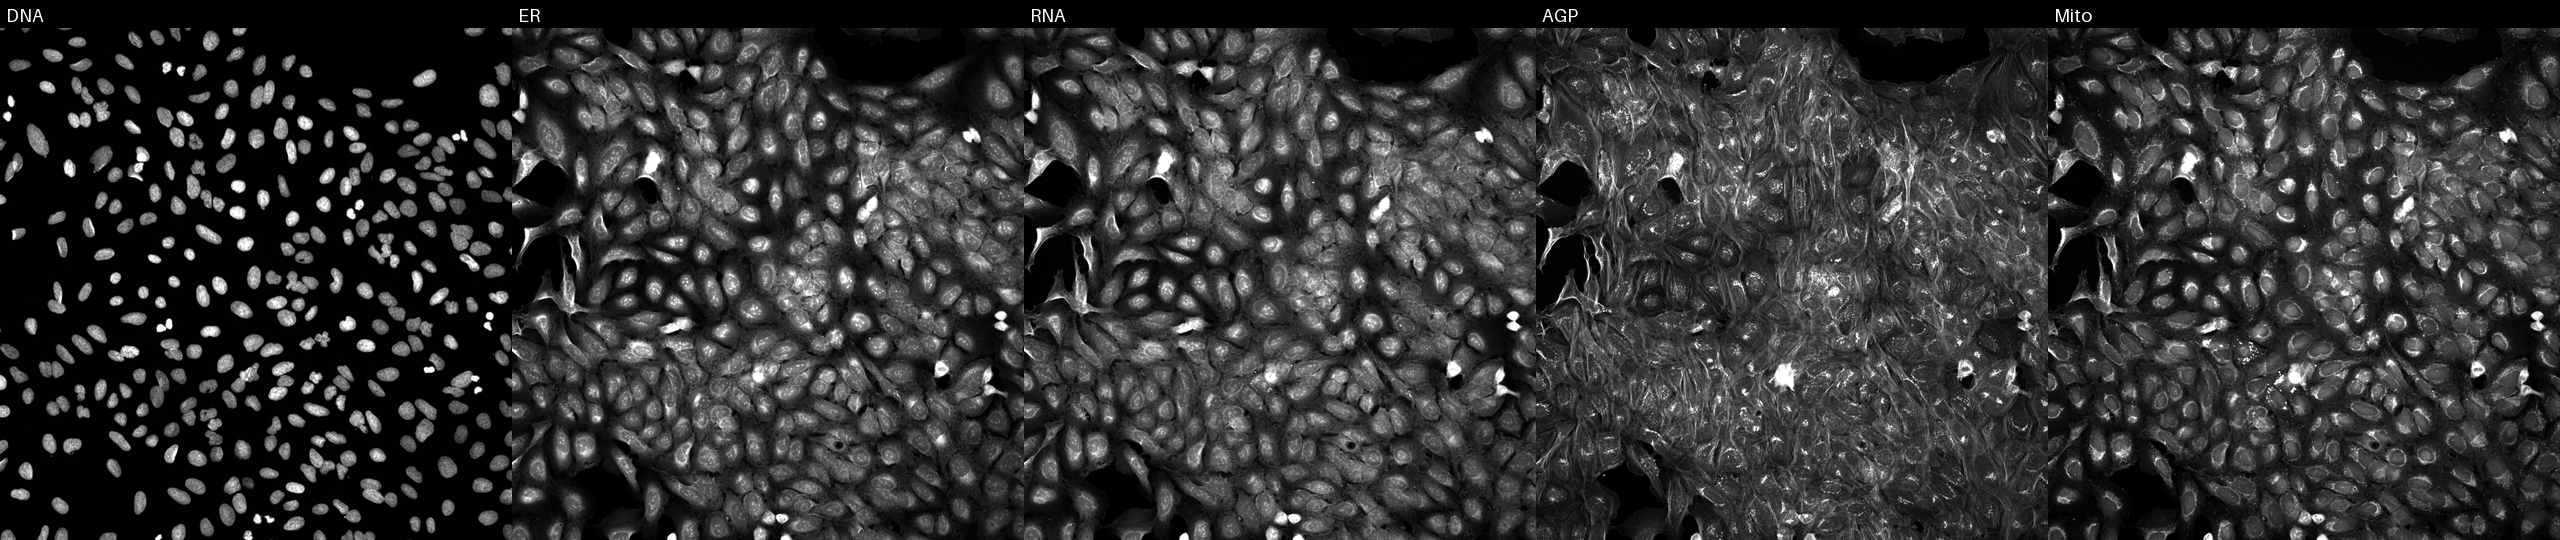
U2OS cells, Cell Painting assay, perturbed with a small-molecule compound (InChIKey GGJXVFIICHQOKN-UHFFFAOYSA-N). From left to right: DNA, ER, RNA, AGP, and Mito. Each panel is percentile-stretched 16-bit fluorescence. Source 5, plate APTJUM105, well I16.